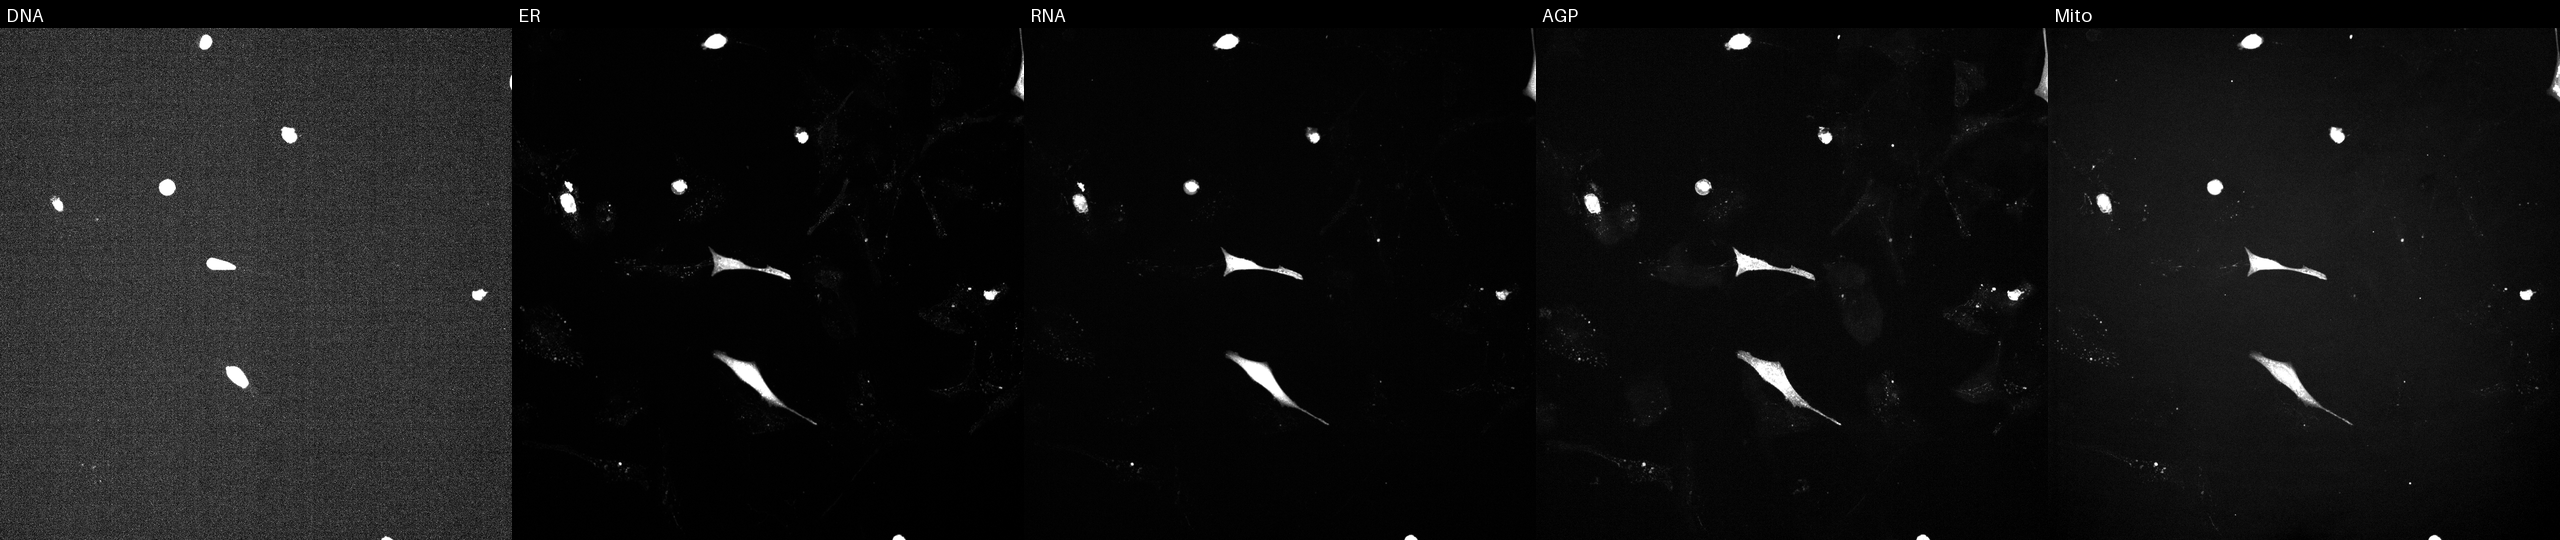
This image strip shows the five Cell Painting channels for a single field of U2OS cells exposed to a small-molecule compound (InChIKey SOOPLNPQGWJZHY-UHFFFAOYSA-N) [SMILES: CCC1=NC(=O)C2CSSCCC=CC(CC(=O)NC(C(C)C)C(=O)N2)OC(=O)C(C(C)C)NC1=O]. Channels (left→right): DNA (nuclei); ER (endoplasmic reticulum); RNA (nucleoli and cytoplasmic RNA); AGP (actin cytoskeleton, Golgi, and plasma membrane); Mito (mitochondria).